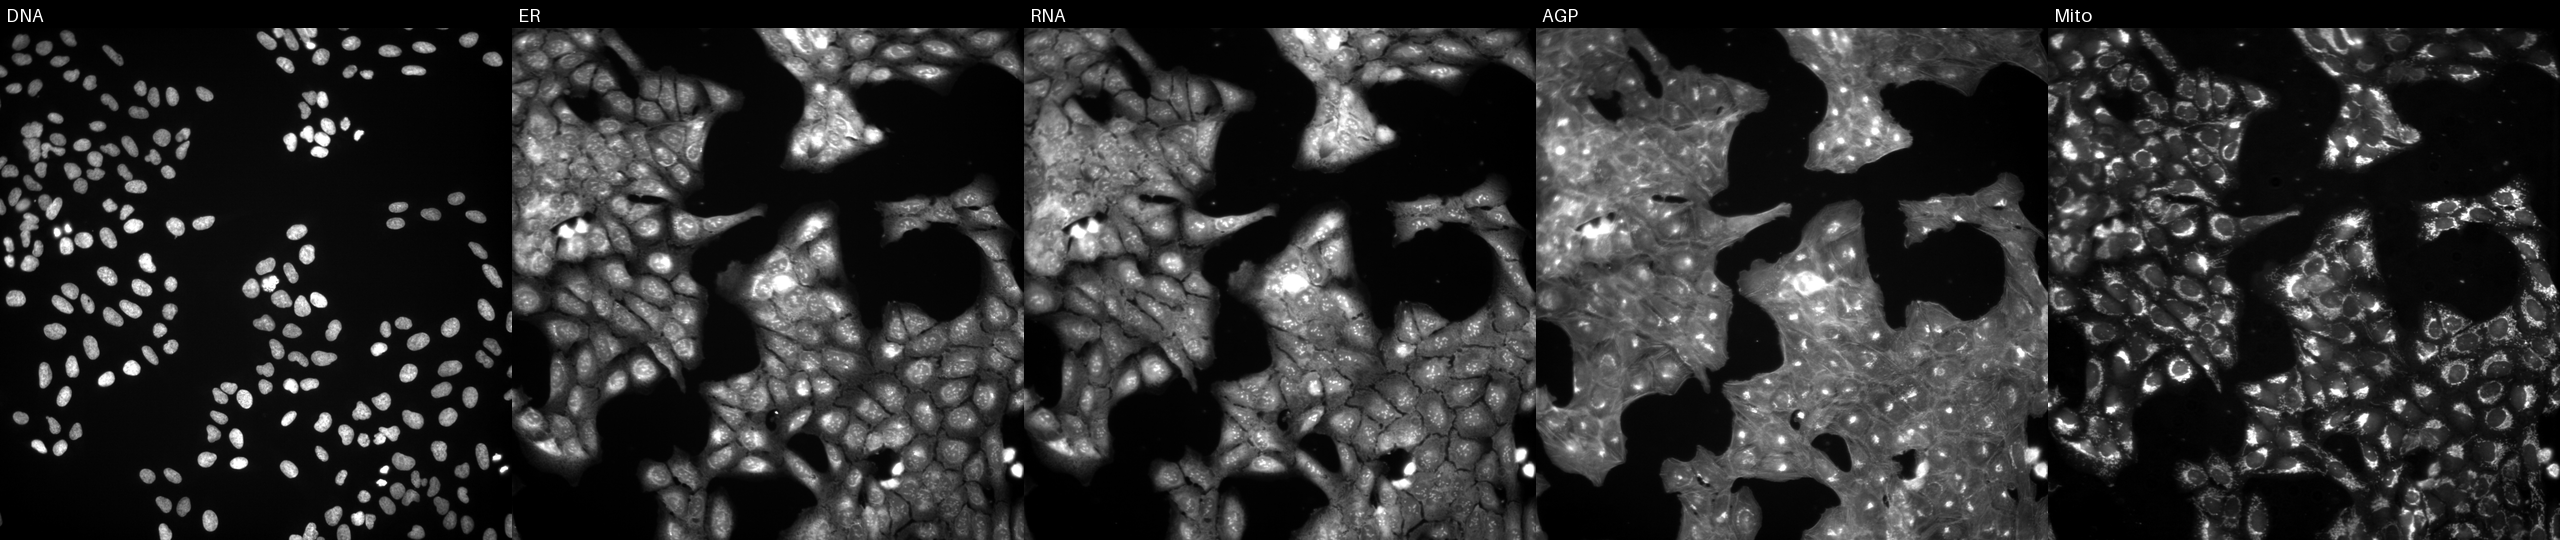
Five-channel Cell Painting image of U2OS cells treated with DMSO vehicle only (negative control) (JUMP id JCP2022_033924). Panels show, left to right, DNA (nuclei); ER (endoplasmic reticulum); RNA (nucleoli and cytoplasmic RNA); AGP (actin cytoskeleton, Golgi, and plasma membrane); Mito (mitochondria).